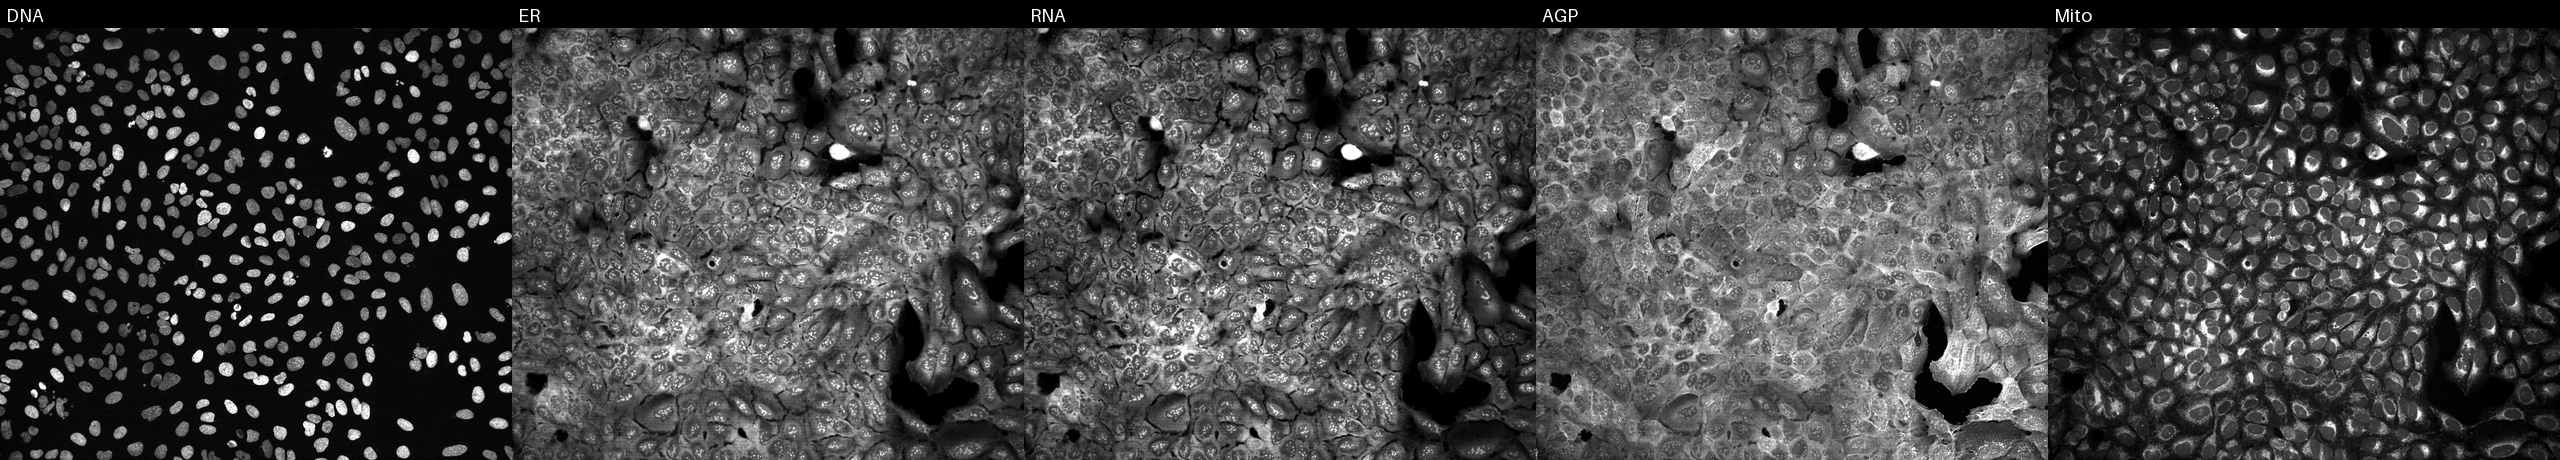
Five-channel Cell Painting image of U2OS cells with YWHAE knocked out by CRISPR. From left to right: DNA, ER, RNA, AGP, and Mito.